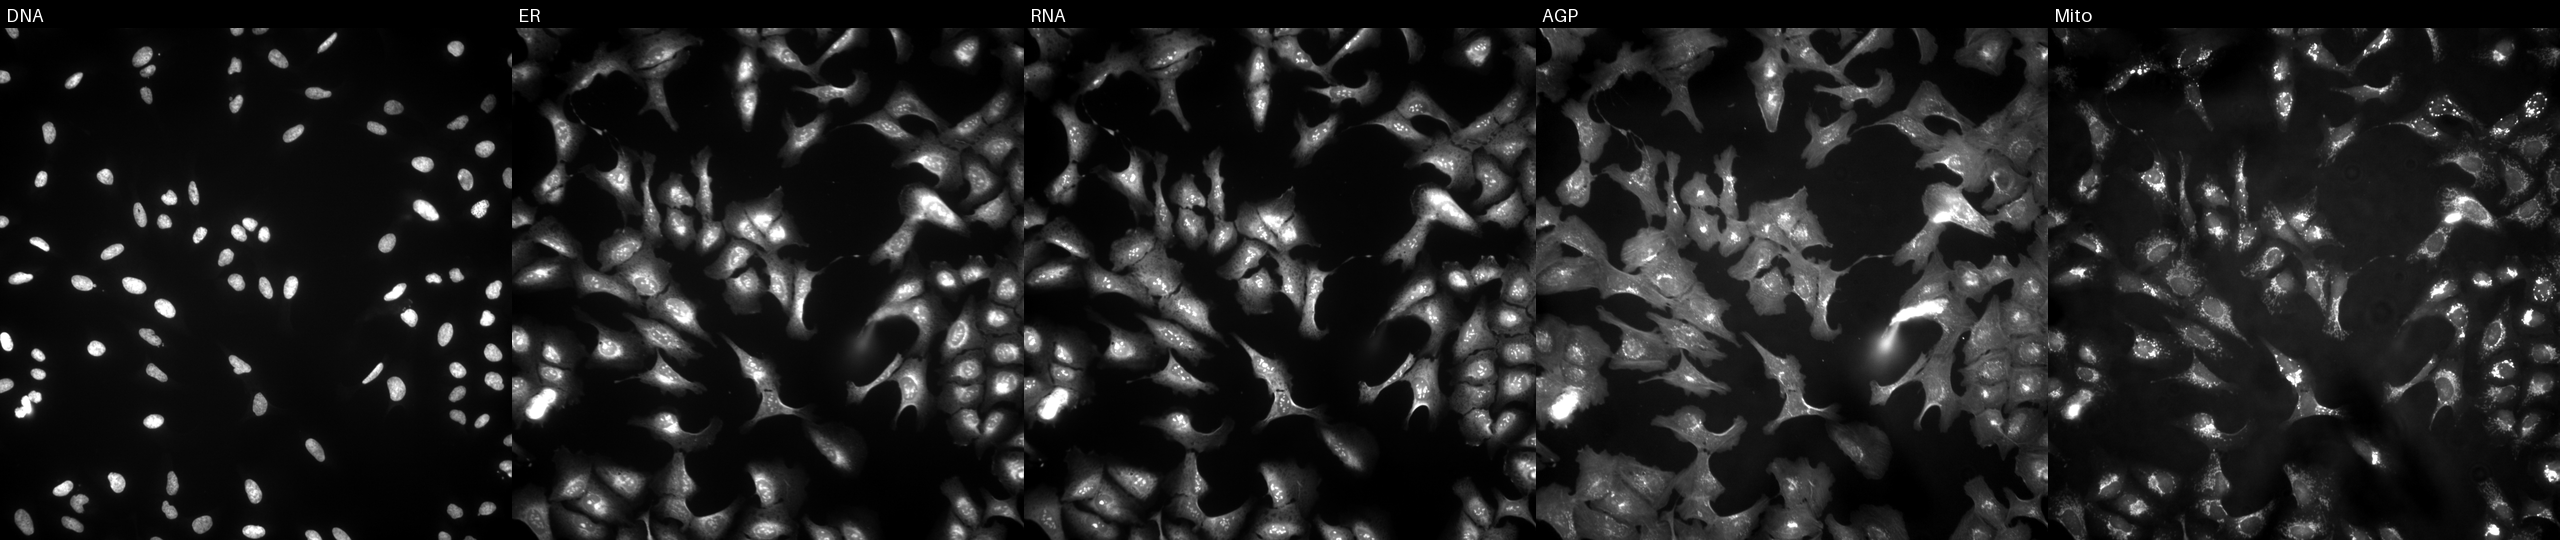
Five-channel Cell Painting image of U2OS cells with SUCLA2 overexpressed (ORF) (JUMP id JCP2022_901884). From left to right: DNA, ER, RNA, AGP, and Mito. Source 4, plate BR00123506, well K15.